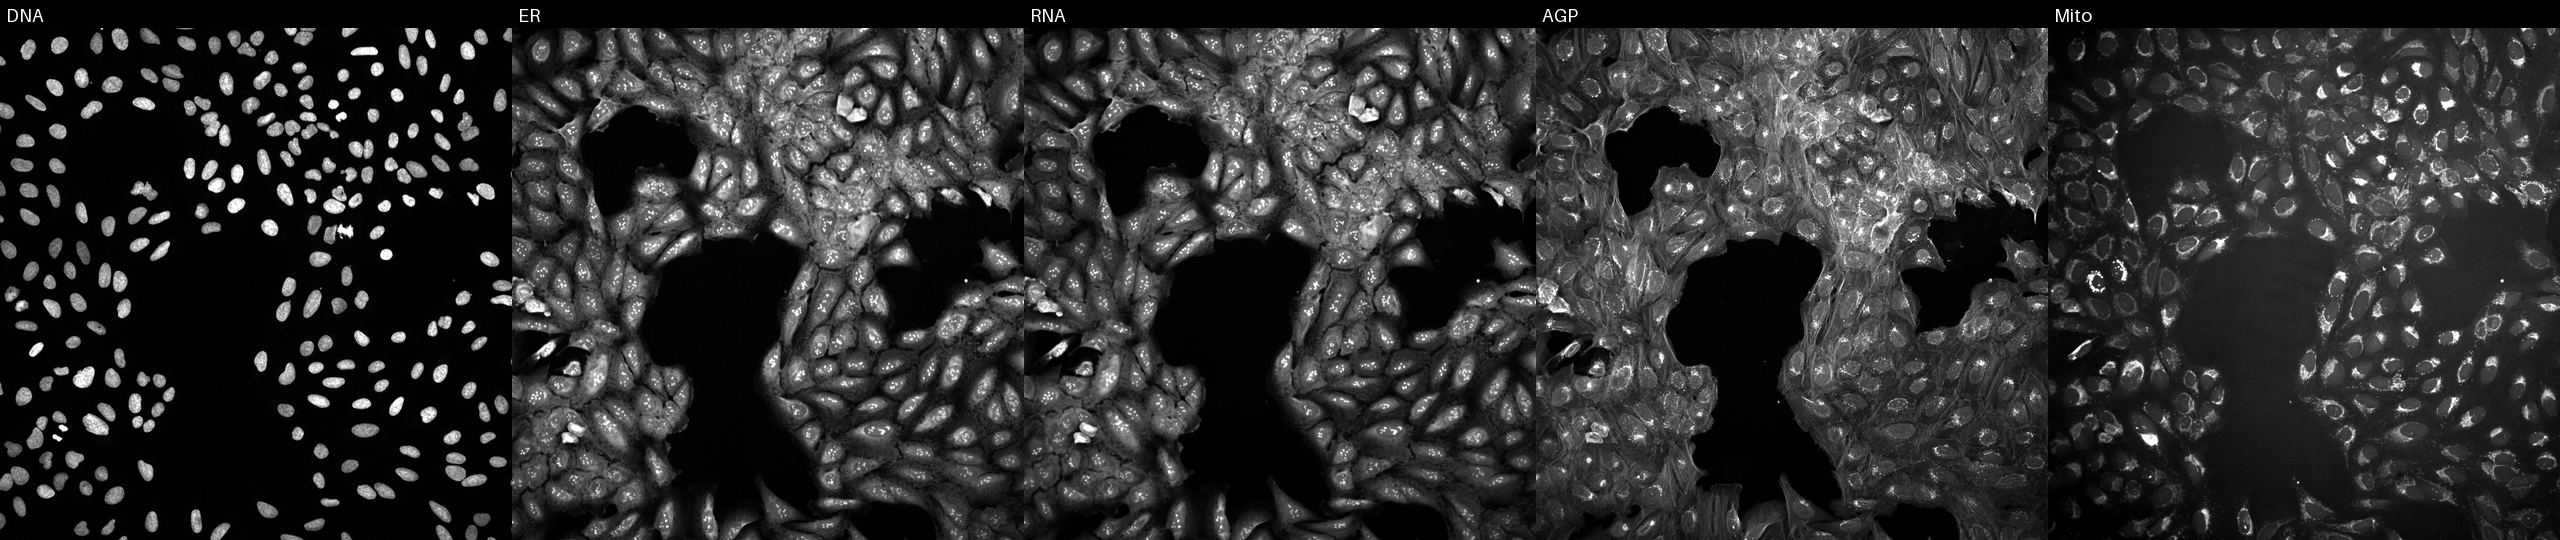
This image strip shows the five Cell Painting channels for a single field of U2OS cells exposed to DMSO alone as a negative control. From left to right: Hoechst 33342, concanavalin A, SYTO 14, phalloidin and WGA, MitoTracker.